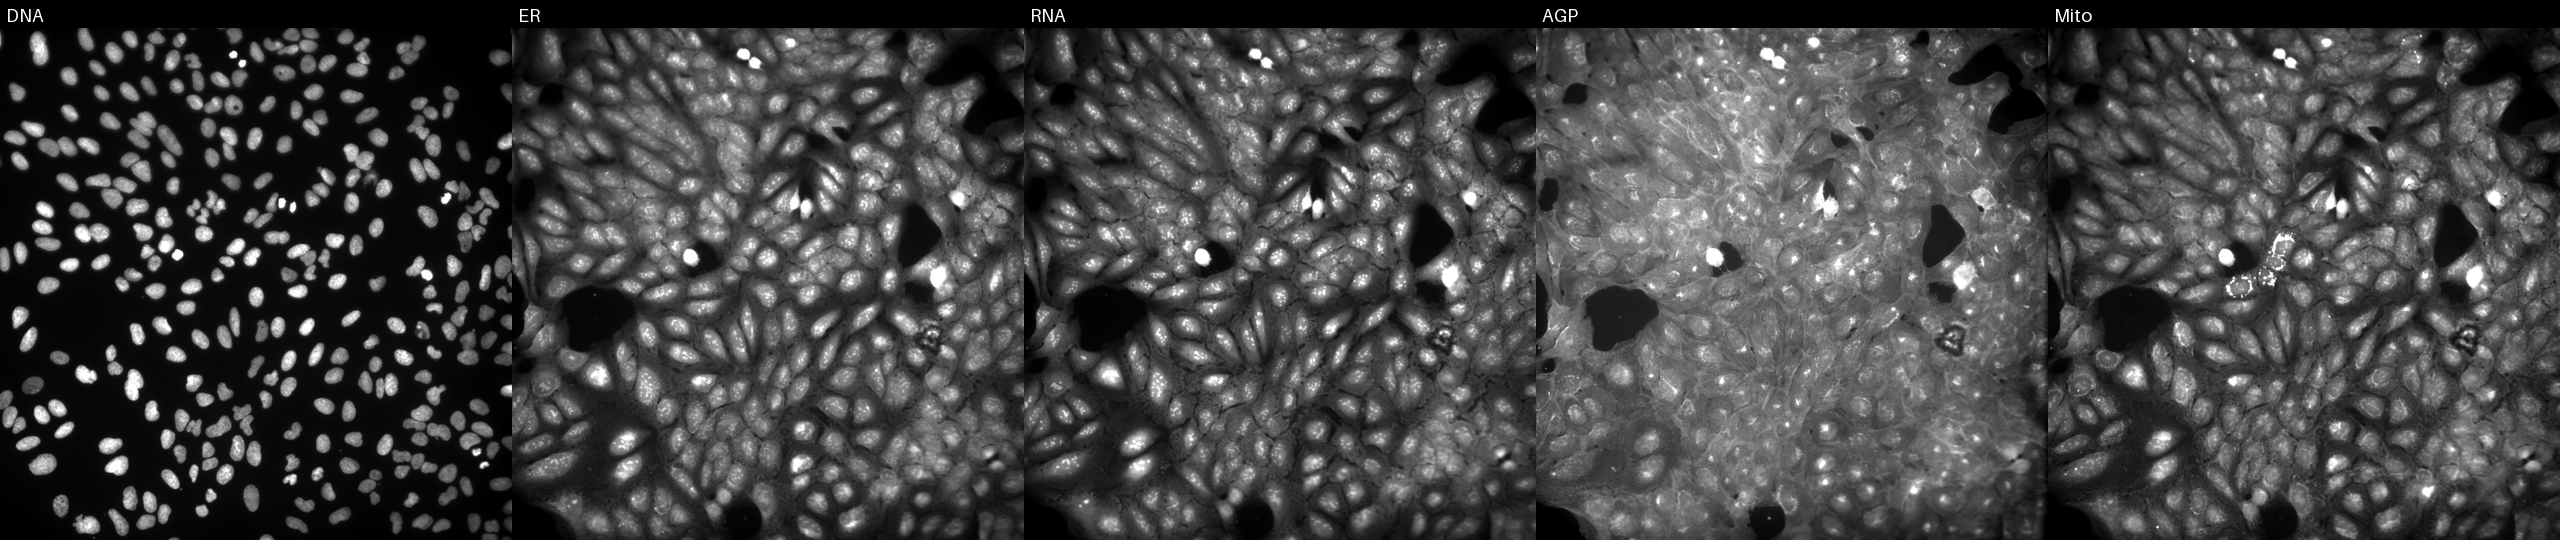
JUMP Cell Painting — COMPOUND plate. U2OS cells perturbed with a small-molecule compound (InChIKey JAIAQUIWOJMGBB-UHFFFAOYSA-N) (JUMP id JCP2022_038480). Channels (left→right): Hoechst 33342, concanavalin A, SYTO 14, phalloidin and WGA, MitoTracker. Source 9, plate GR00003382, well V36.